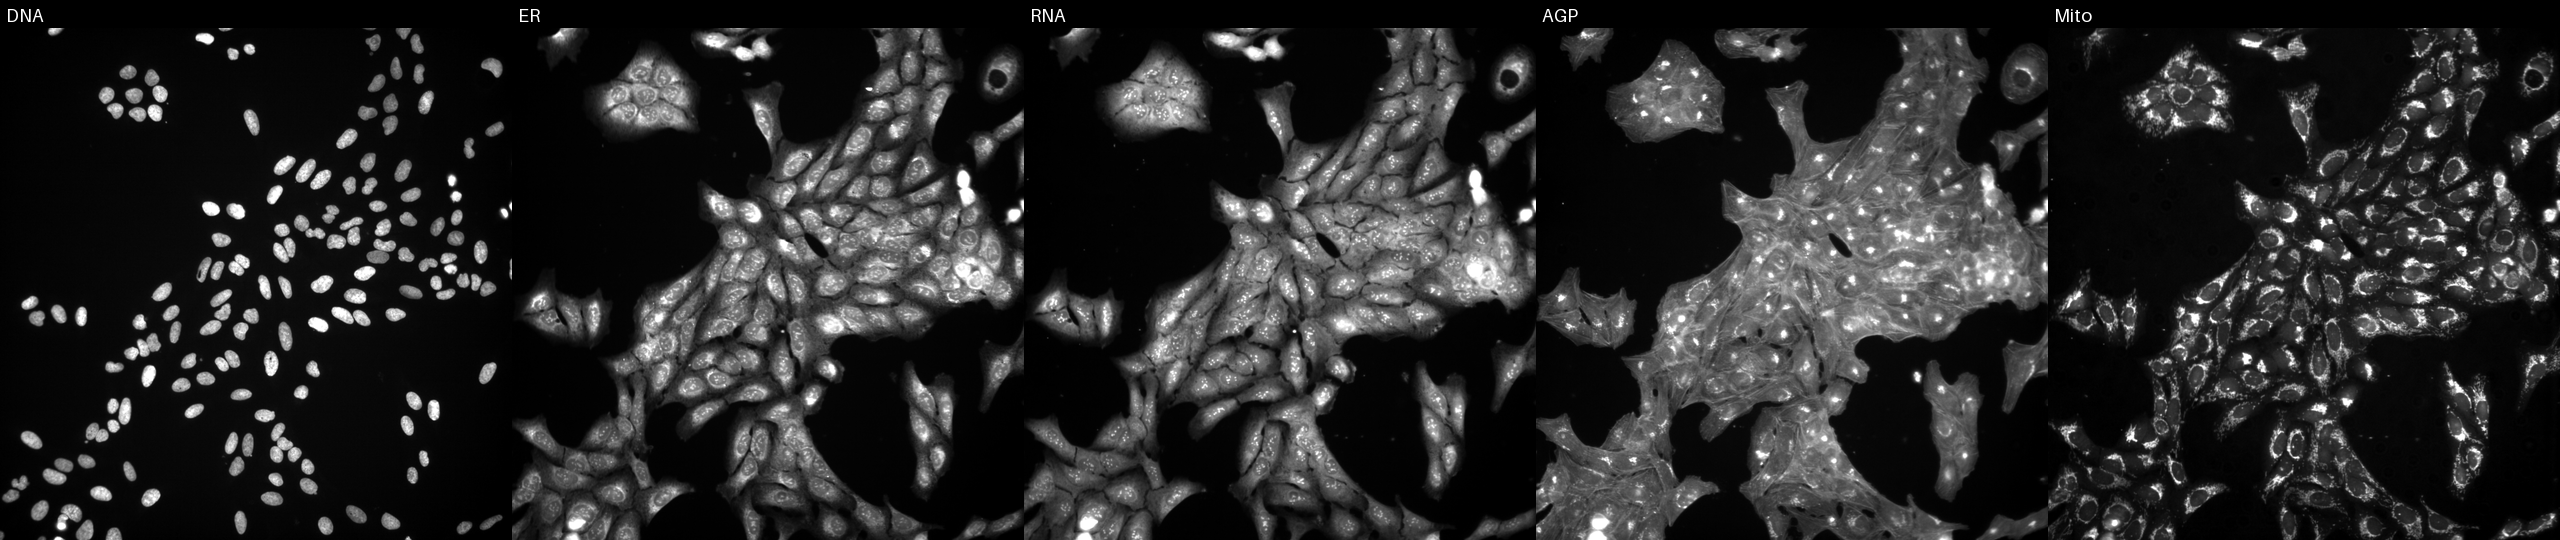
JUMP Cell Painting — COMPOUND plate. U2OS cells treated with dexamethasone (positive-control compound) (JUMP id JCP2022_025848). Channels (left→right): DNA, ER, RNA, AGP, and Mito.